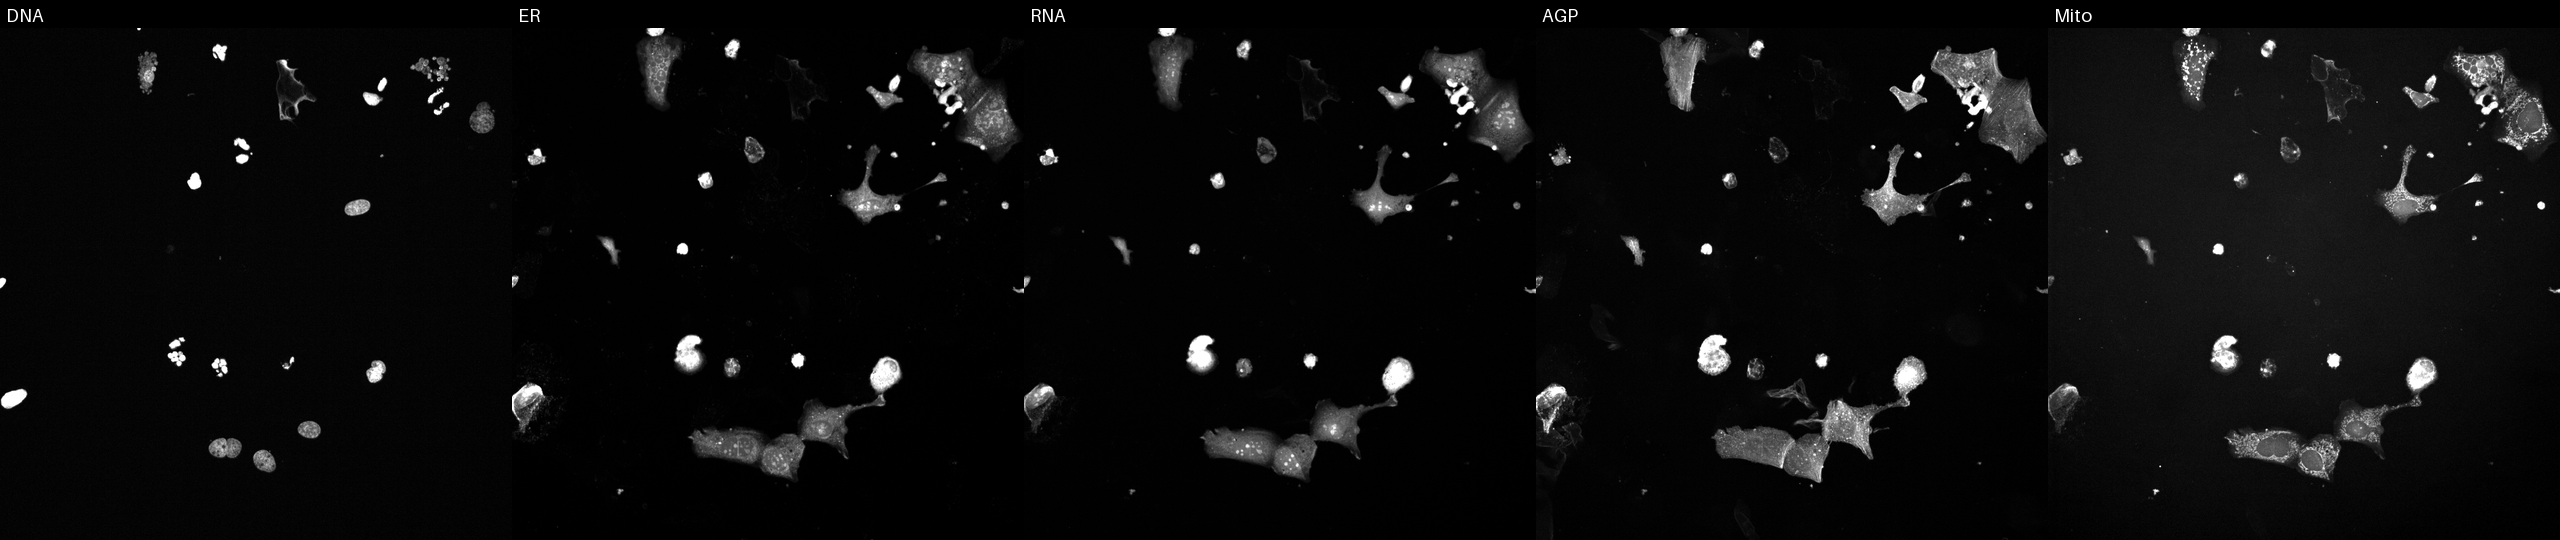
This image strip shows the five Cell Painting channels for a single field of U2OS cells exposed to a small-molecule compound (InChIKey MTJHLONVHHPNSI-UHFFFAOYSA-N). Panels show, left to right, DNA, ER, RNA, AGP, and Mito.